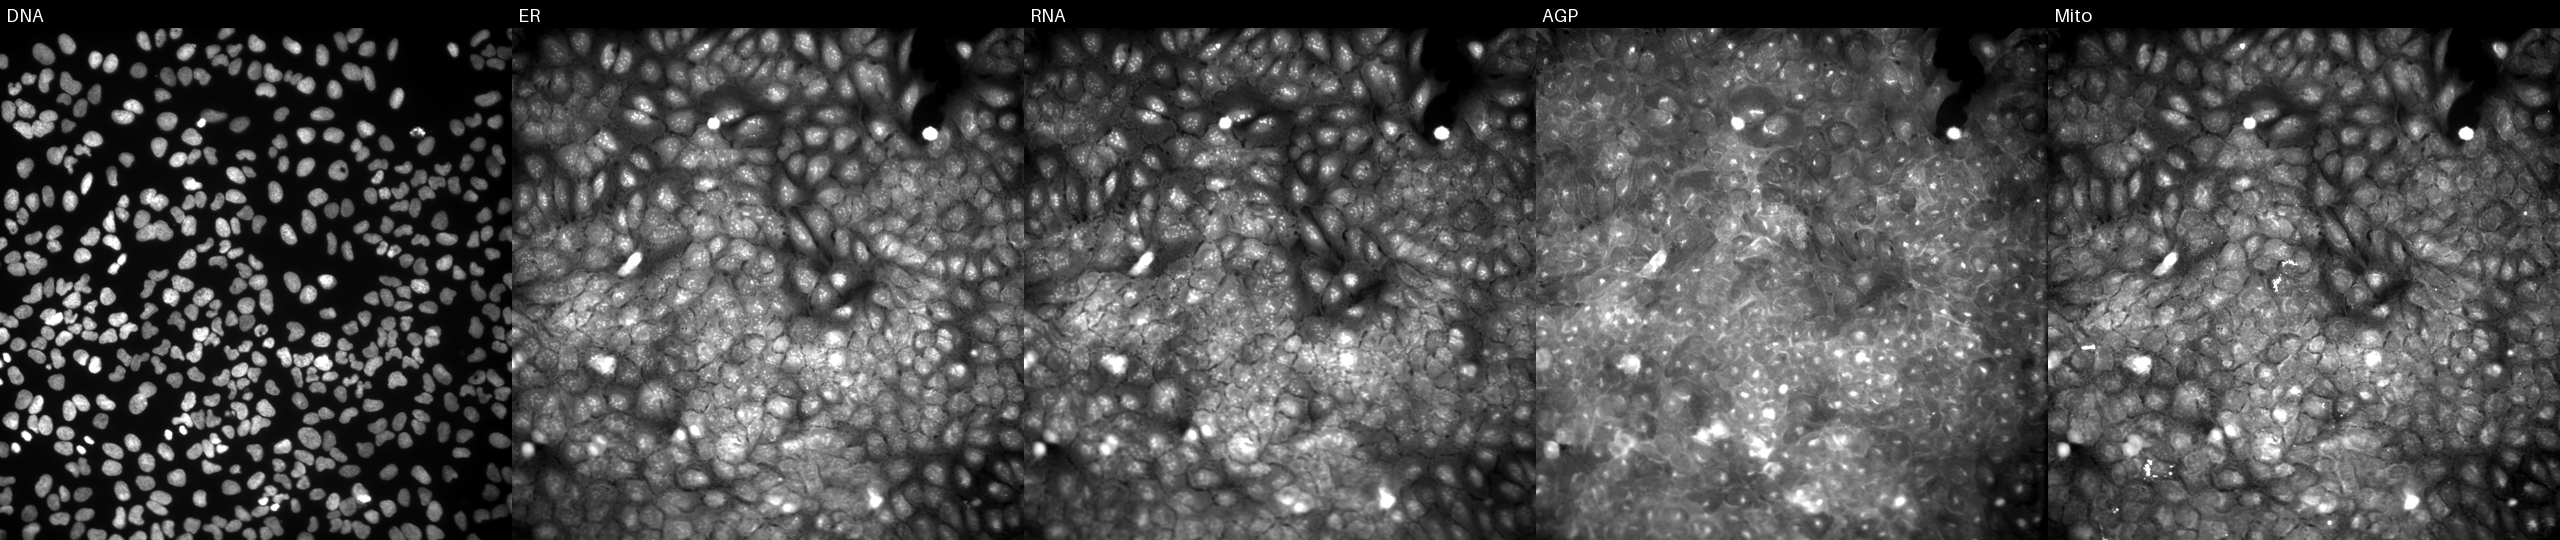
High-content fluorescence microscopy (Cell Painting). Cell line: U2OS. Perturbation: exposed to DMSO alone as a negative control. From left to right: DNA (nuclei); ER (endoplasmic reticulum); RNA (nucleoli and cytoplasmic RNA); AGP (actin cytoskeleton, Golgi, and plasma membrane); Mito (mitochondria).